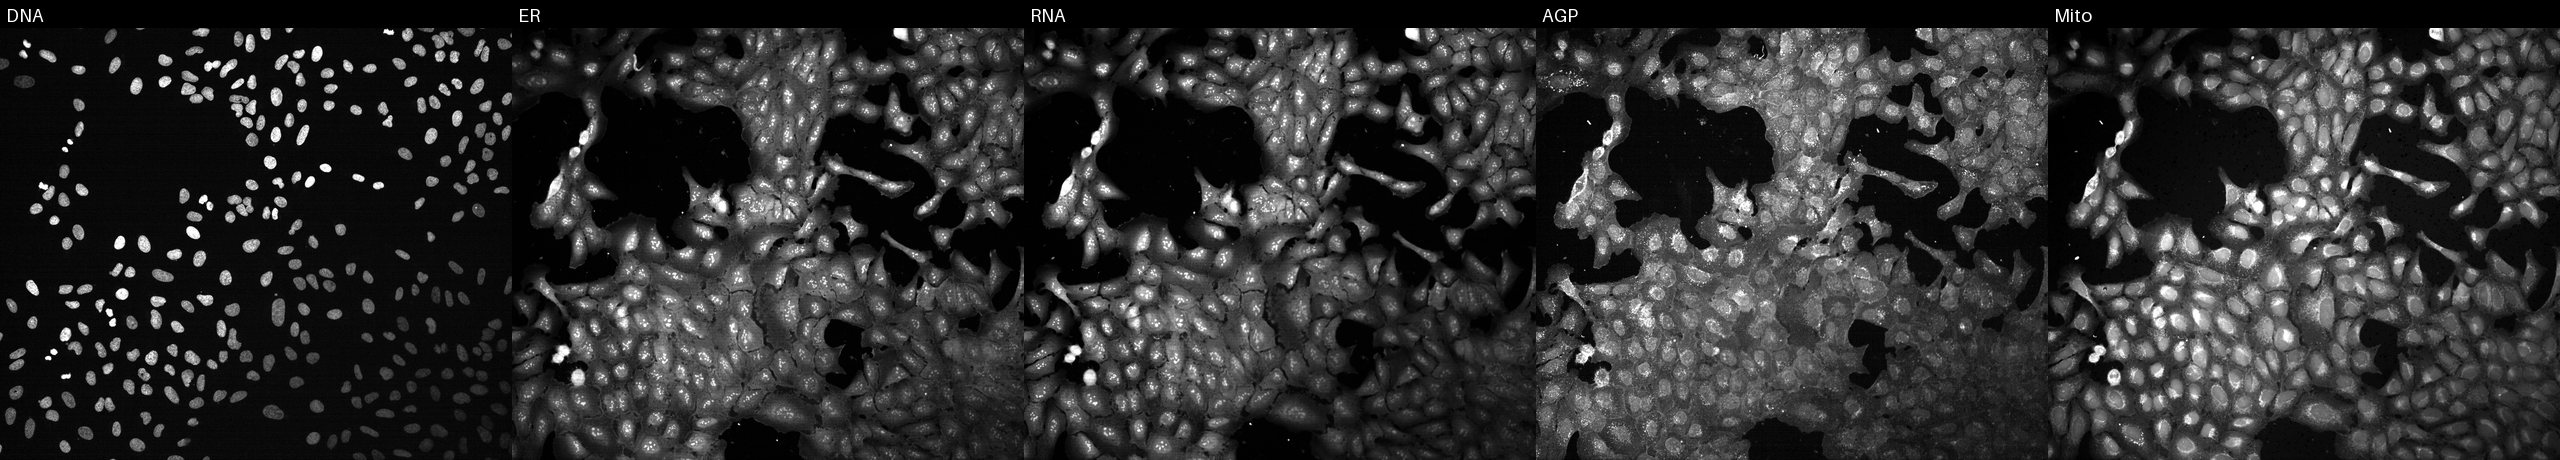
Five-channel Cell Painting image of U2OS cells with RGS9 knocked out by CRISPR (JUMP id JCP2022_805938). Panels show, left to right, Hoechst 33342, concanavalin A, SYTO 14, phalloidin and WGA, MitoTracker.